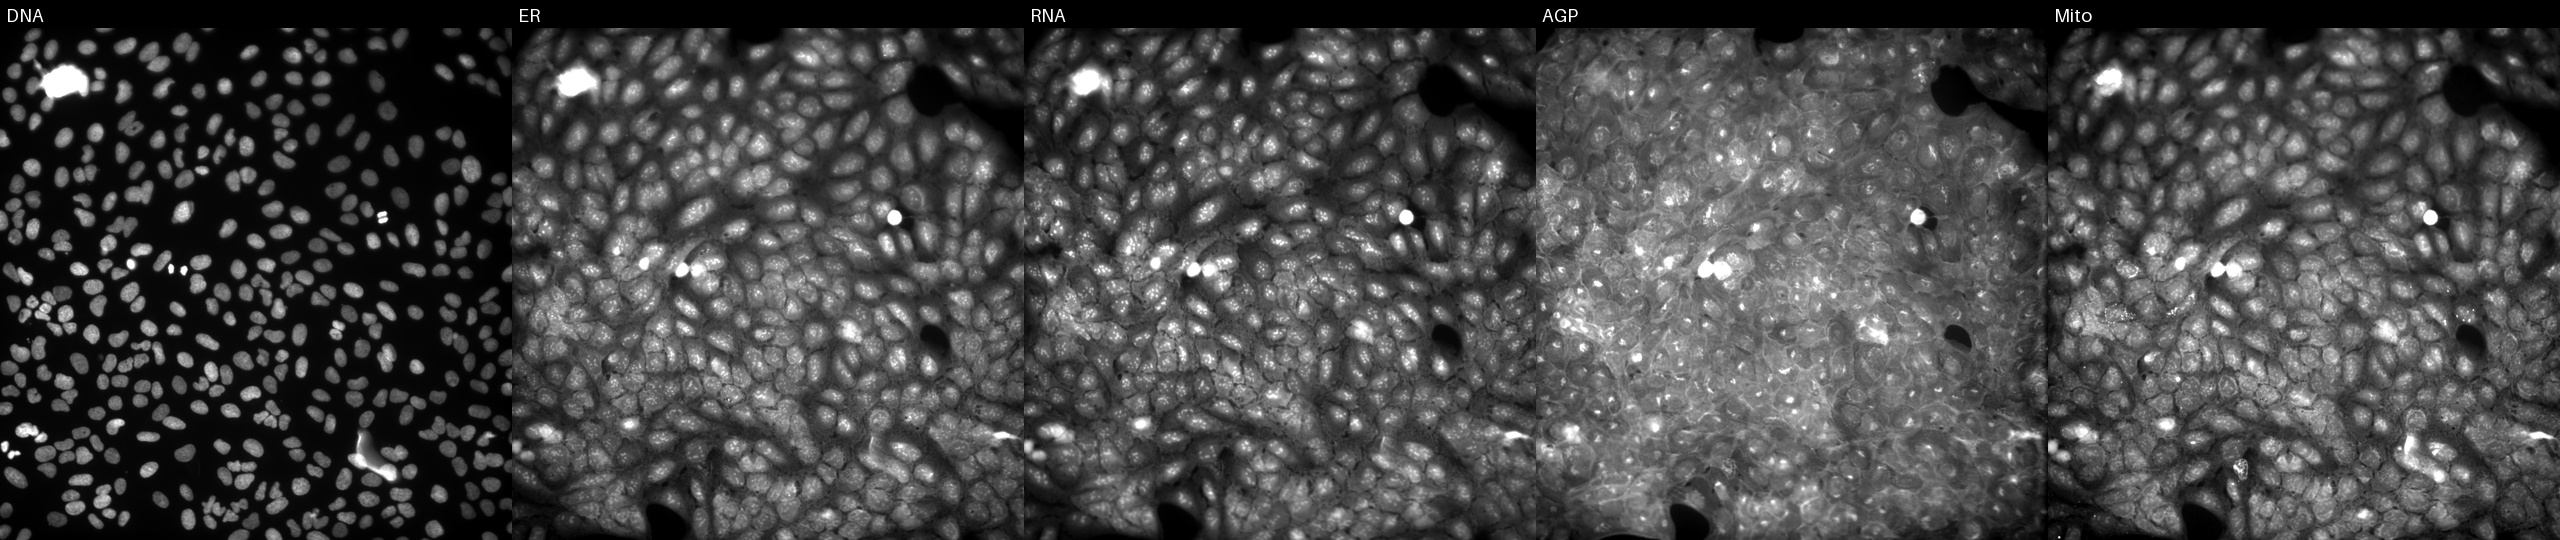
JUMP Cell Painting — COMPOUND plate. U2OS cells treated with a small-molecule compound (InChIKey SZBHUEXHIXASTF-UHFFFAOYSA-N). Panels show, left to right, DNA (nuclei); ER (endoplasmic reticulum); RNA (nucleoli and cytoplasmic RNA); AGP (actin cytoskeleton, Golgi, and plasma membrane); Mito (mitochondria). Source 9, plate GR00003381, well AD18.